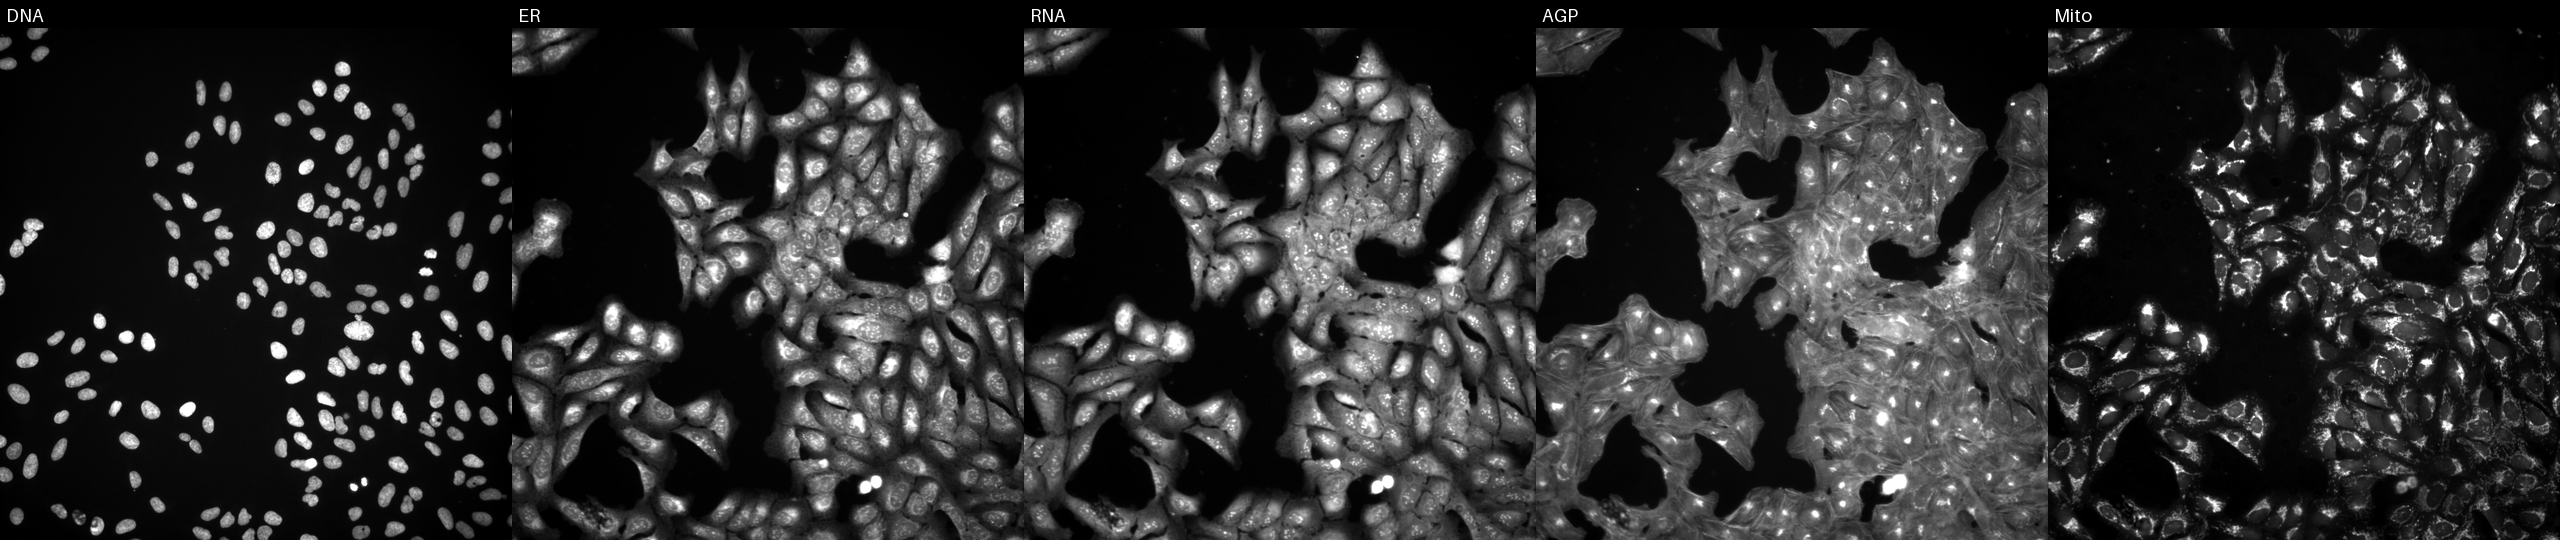
Five-channel Cell Painting image of U2OS cells treated with a small-molecule compound (InChIKey BRJQHSGBDMQDFB-UHFFFAOYSA-N). Panels show, left to right, DNA (nuclei); ER (endoplasmic reticulum); RNA (nucleoli and cytoplasmic RNA); AGP (actin cytoskeleton, Golgi, and plasma membrane); Mito (mitochondria).